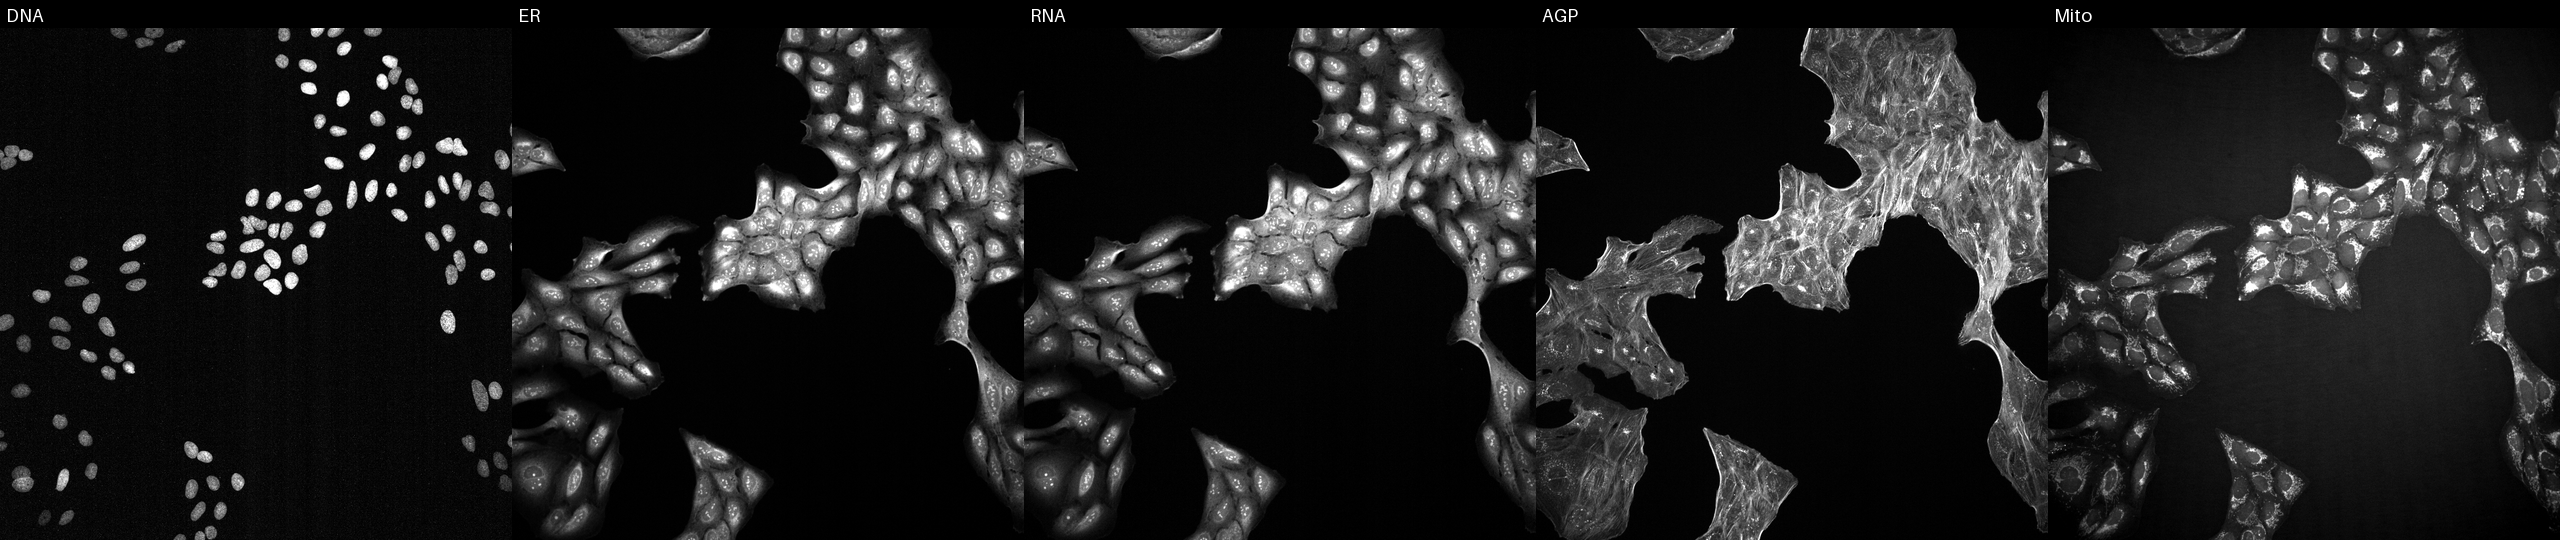
U2OS cells, Cell Painting assay, perturbed with a small-molecule compound (InChIKey PHSPJQZRQAJPPF-UHFFFAOYSA-N) (JUMP id JCP2022_068660). From left to right: DNA (nuclei); ER (endoplasmic reticulum); RNA (nucleoli and cytoplasmic RNA); AGP (actin cytoskeleton, Golgi, and plasma membrane); Mito (mitochondria). Each panel is percentile-stretched 16-bit fluorescence.